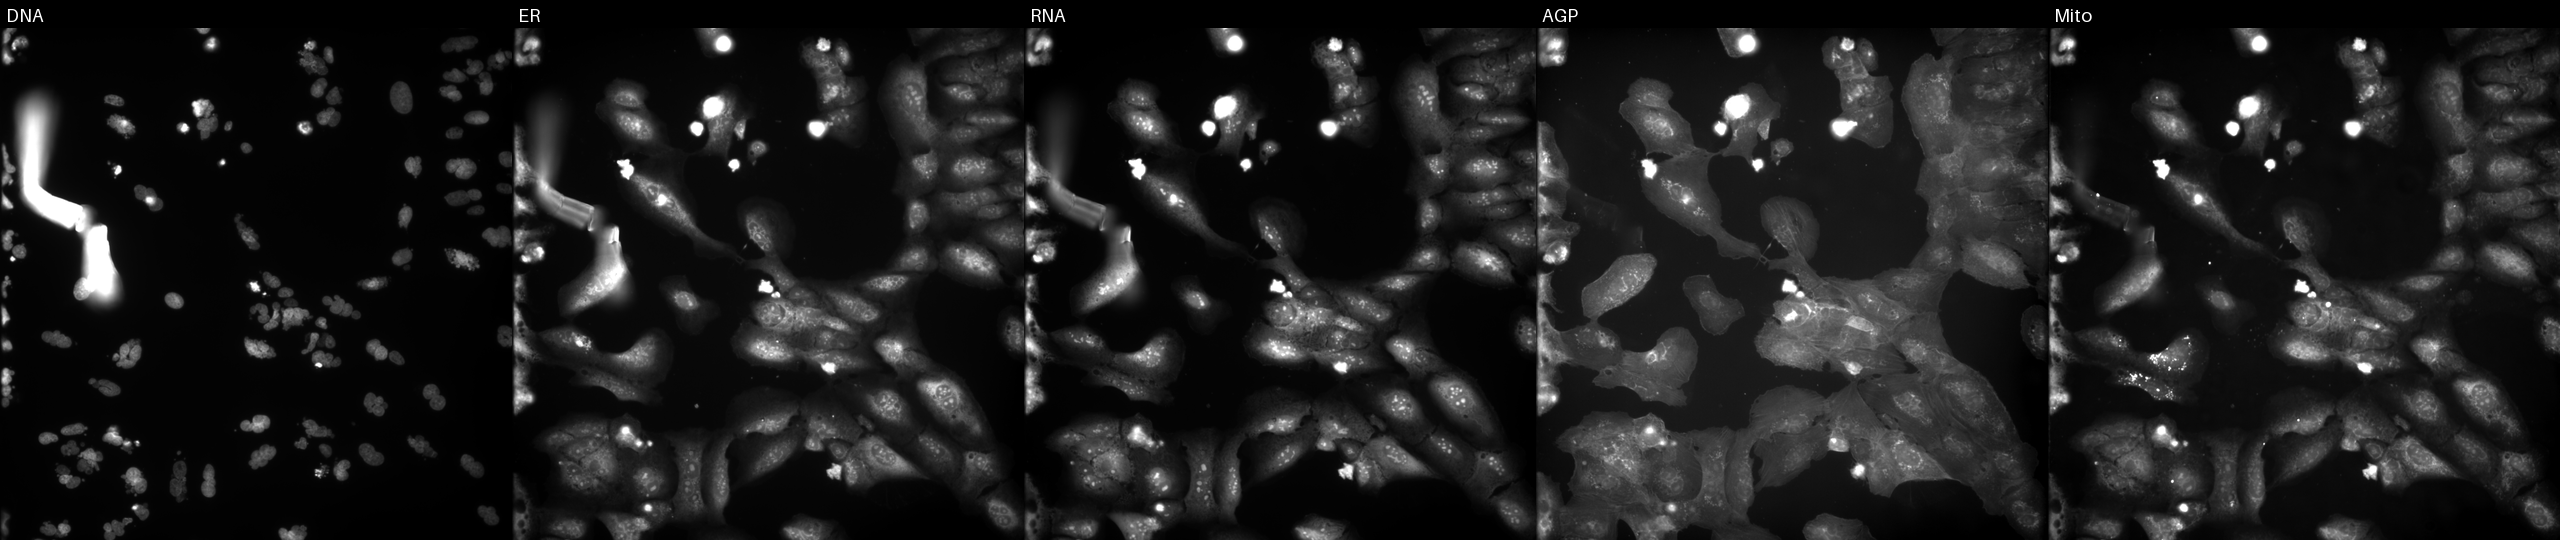
This image strip shows the five Cell Painting channels for a single field of U2OS cells treated with a small-molecule compound (InChIKey SHTKISBZHXCUBA-UHFFFAOYSA-N) [SMILES: Cc1cc(C)c(NC(=O)c2ccc(Cl)cc2)c([N+](=O)[O-])c1]. Panels show, left to right, DNA, ER, RNA, AGP, and Mito. Source 9, plate GR00003381, well D19.